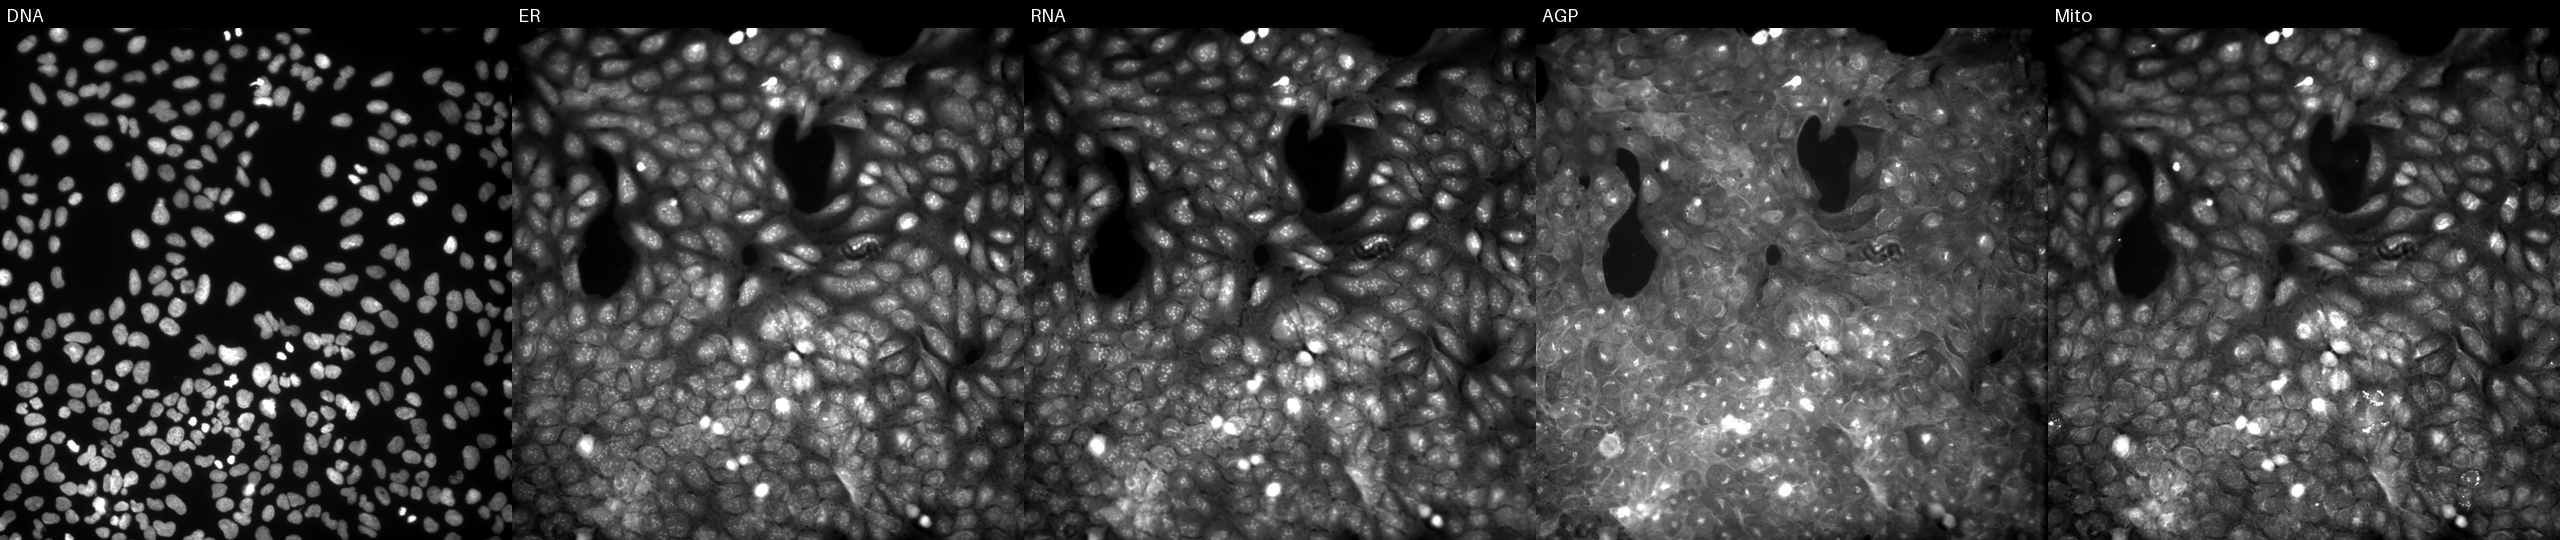
Five-channel Cell Painting image of U2OS cells exposed to a small-molecule compound [SMILES: NC(=O)c1ccccc1NC(=O)CCN1C(=O)c2ccccc2C1=O]. Panels show, left to right, DNA (nuclei); ER (endoplasmic reticulum); RNA (nucleoli and cytoplasmic RNA); AGP (actin cytoskeleton, Golgi, and plasma membrane); Mito (mitochondria).